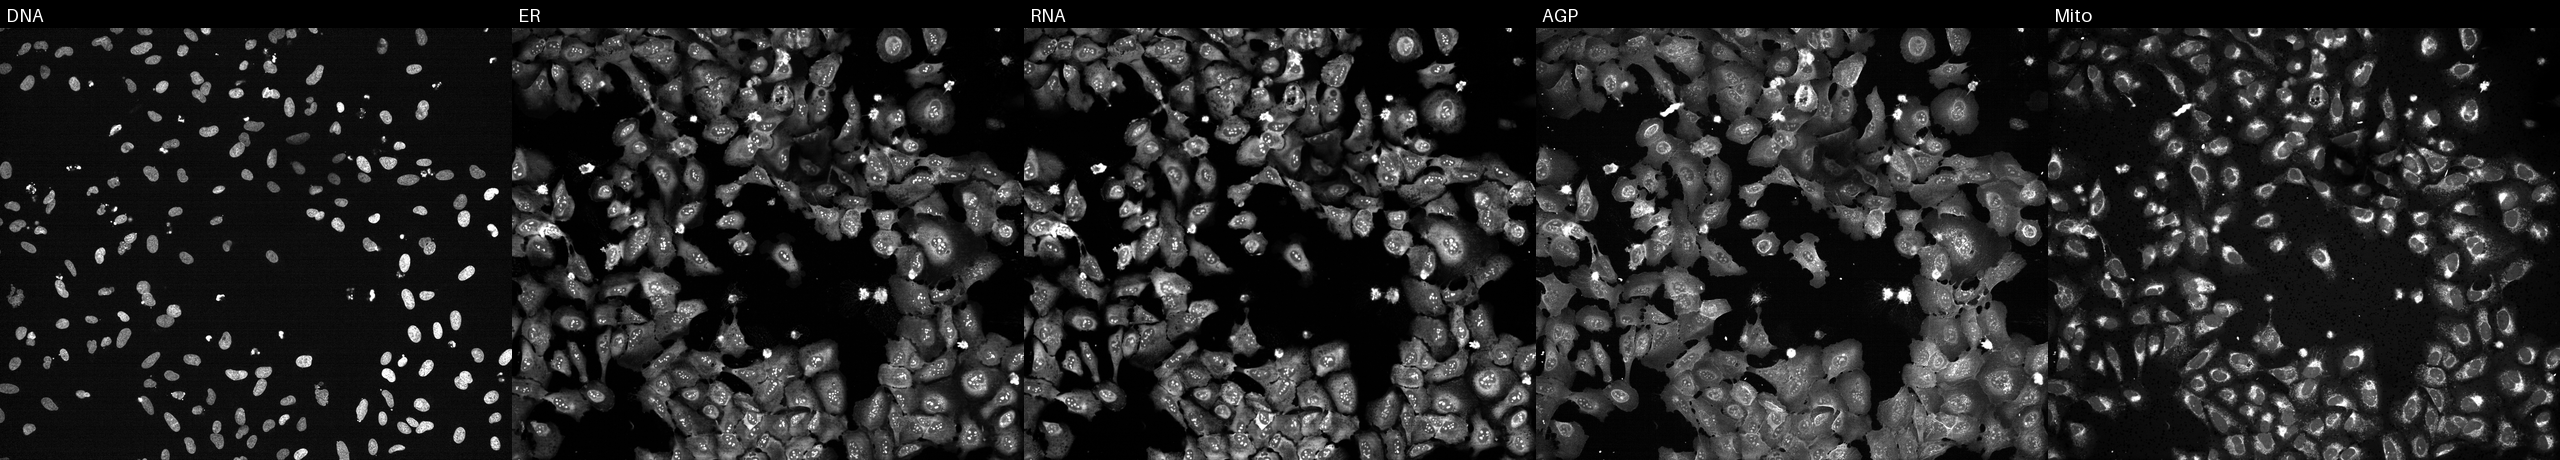
This image strip shows the five Cell Painting channels for a single field of U2OS cells exposed to the positive-control compound TC-S-7004 (JUMP id JCP2022_012818). Panels show, left to right, Hoechst 33342, concanavalin A, SYTO 14, phalloidin and WGA, MitoTracker.